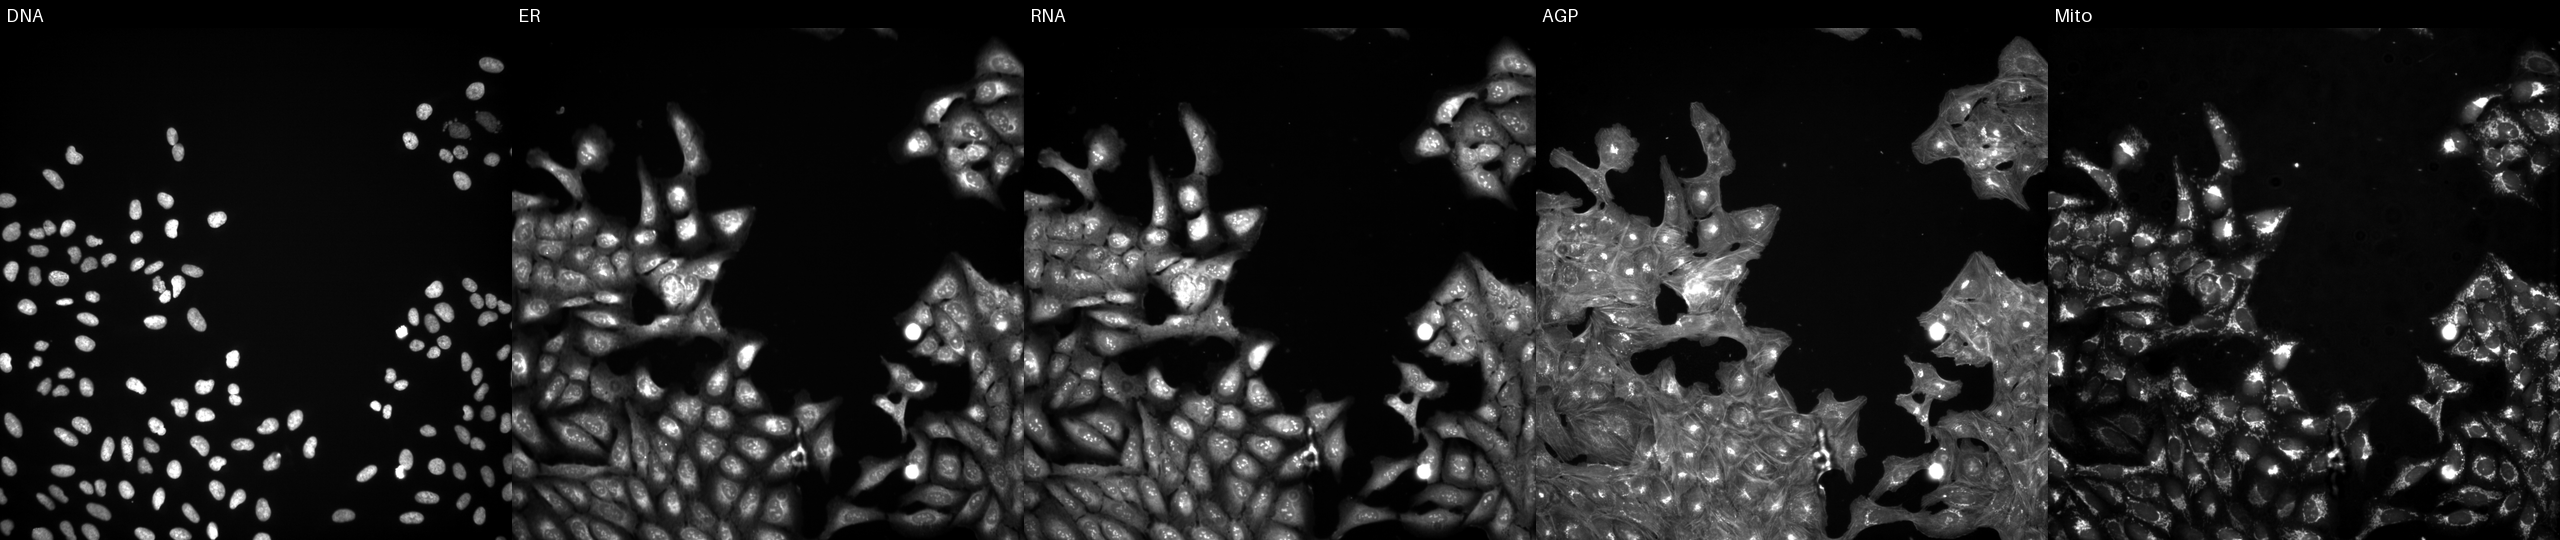
Channels (left→right): DNA, ER, RNA, AGP, and Mito. U2OS osteosarcoma cells untreated (empty-well control) (JUMP id JCP2022_999999). Cell Painting assay, JUMP-CP dataset.